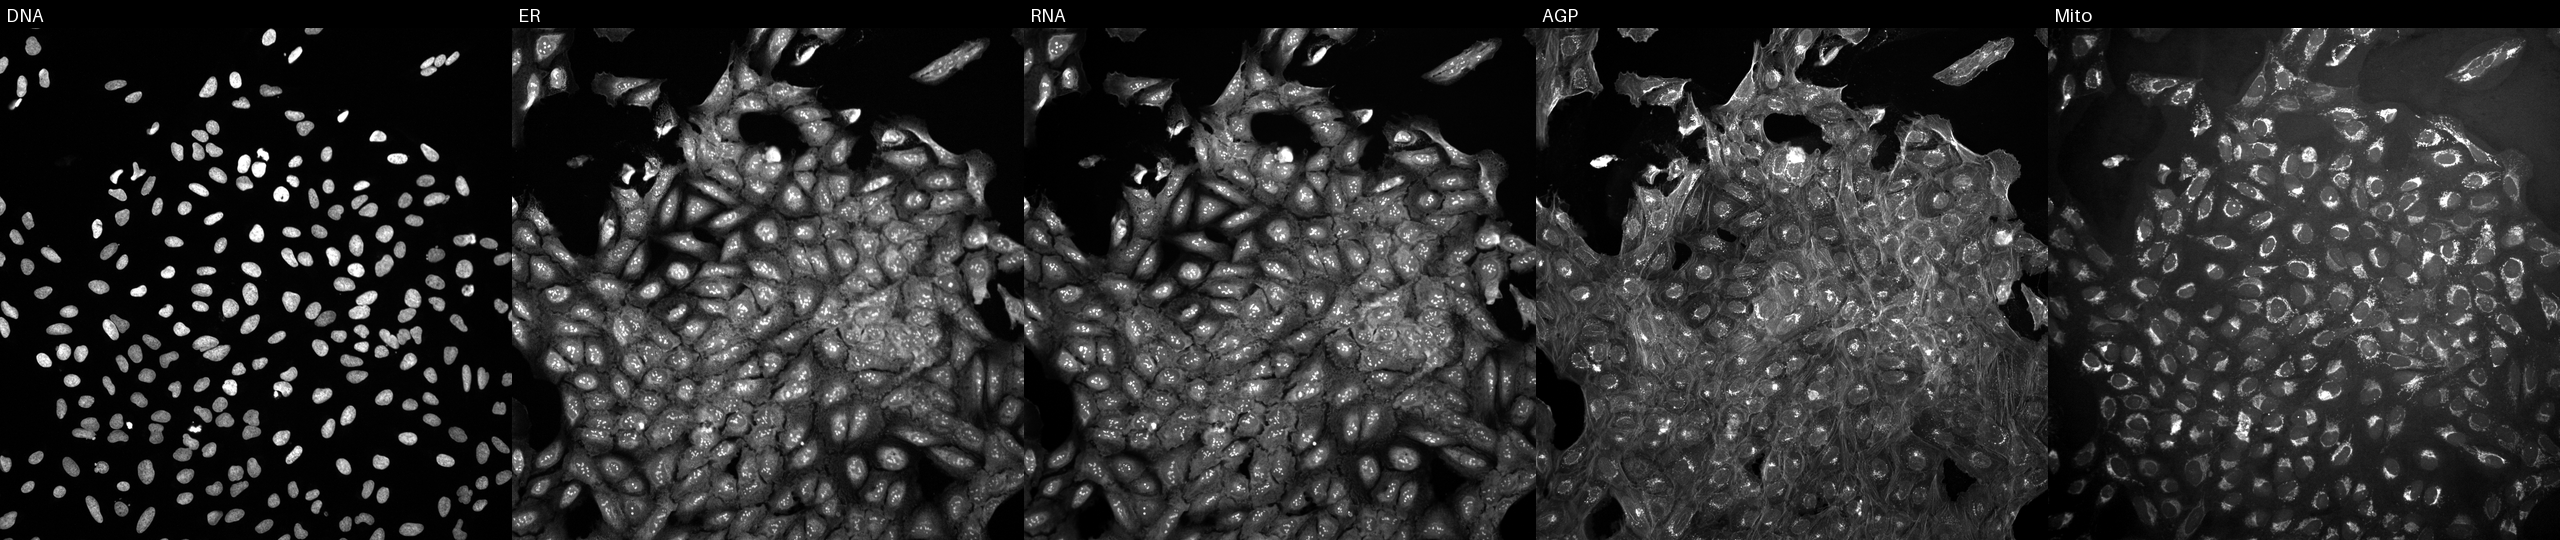
Five-channel Cell Painting image of U2OS cells exposed to a small-molecule compound (InChIKey OLSIICFDVROVMH-UHFFFAOYSA-N) [SMILES: O=C(NCc1cccs1)NCC1(O)CCOC1]. Channels (left→right): DNA (nuclei); ER (endoplasmic reticulum); RNA (nucleoli and cytoplasmic RNA); AGP (actin cytoskeleton, Golgi, and plasma membrane); Mito (mitochondria).